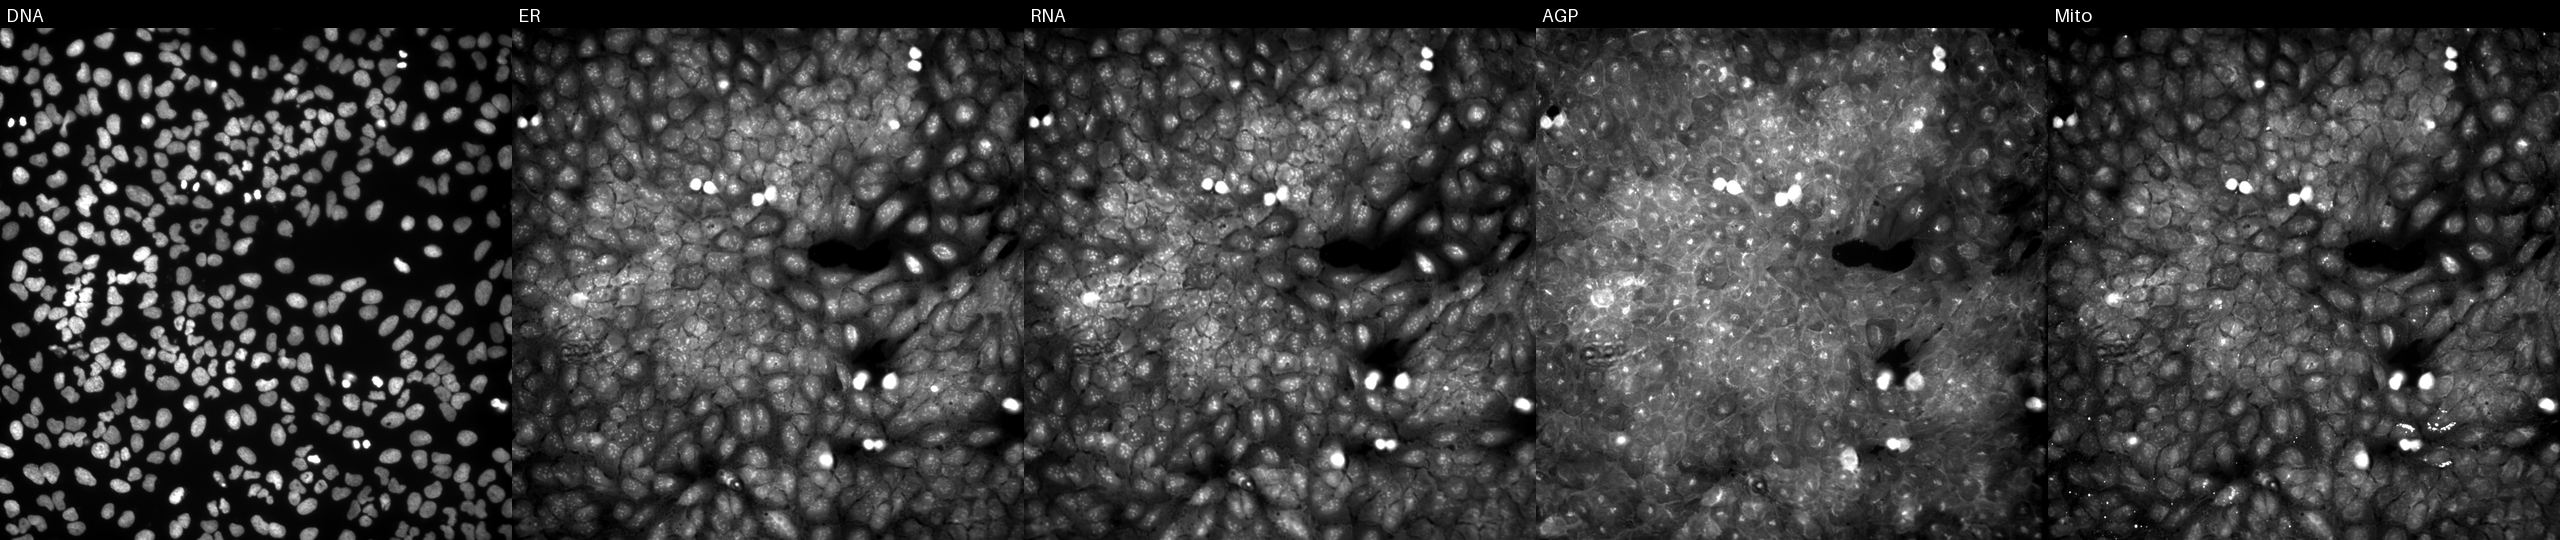
High-content fluorescence microscopy (Cell Painting). Cell line: U2OS. Perturbation: exposed to a small-molecule compound (InChIKey DVAKTTNLLGLIPD-UHFFFAOYSA-N) (JUMP id JCP2022_018399). From left to right: Hoechst 33342, concanavalin A, SYTO 14, phalloidin and WGA, MitoTracker.